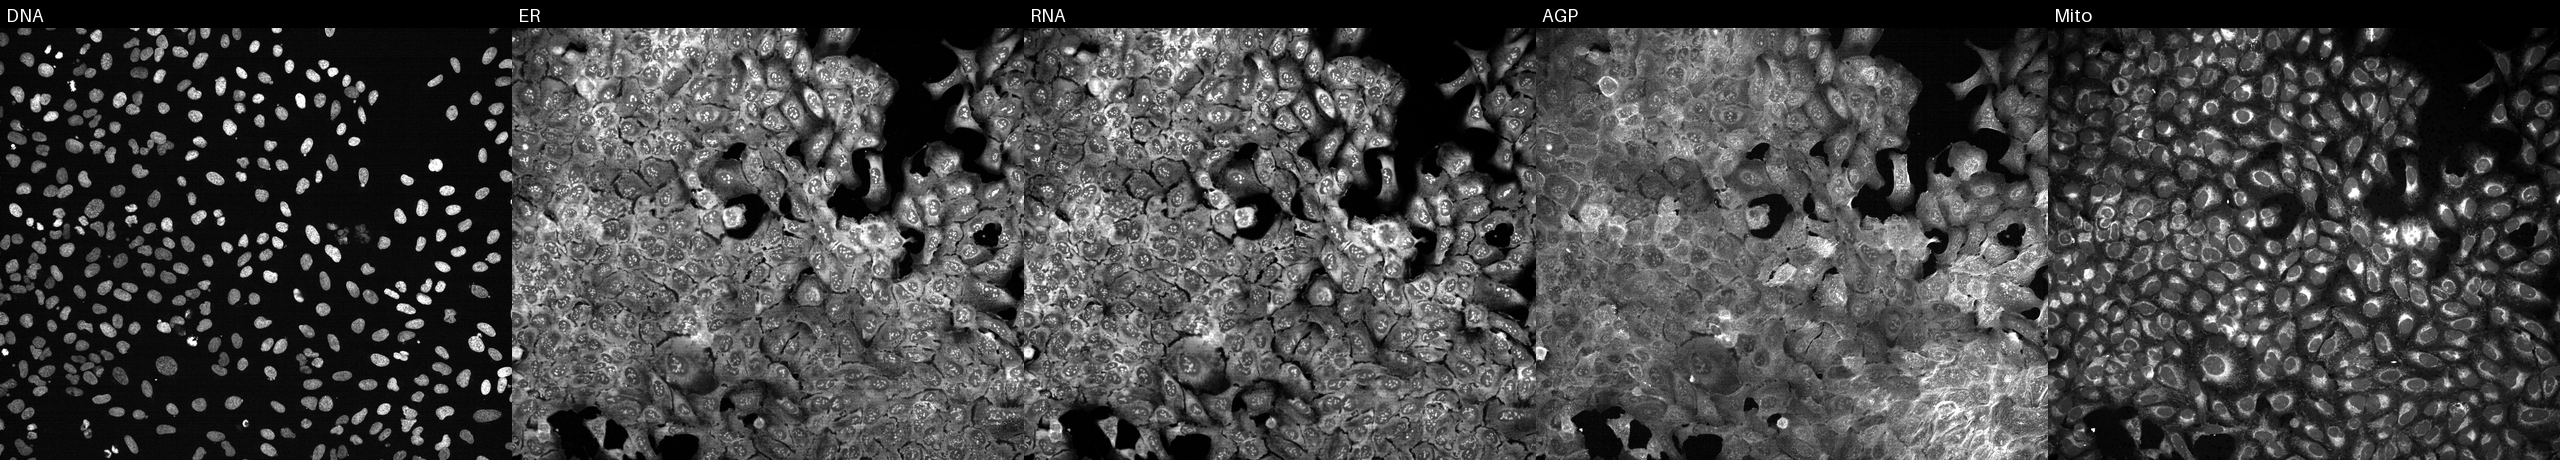
Five-channel Cell Painting image of U2OS cells CRISPR-edited to disrupt FAHD2B. Channels (left→right): DNA, ER, RNA, AGP, and Mito.